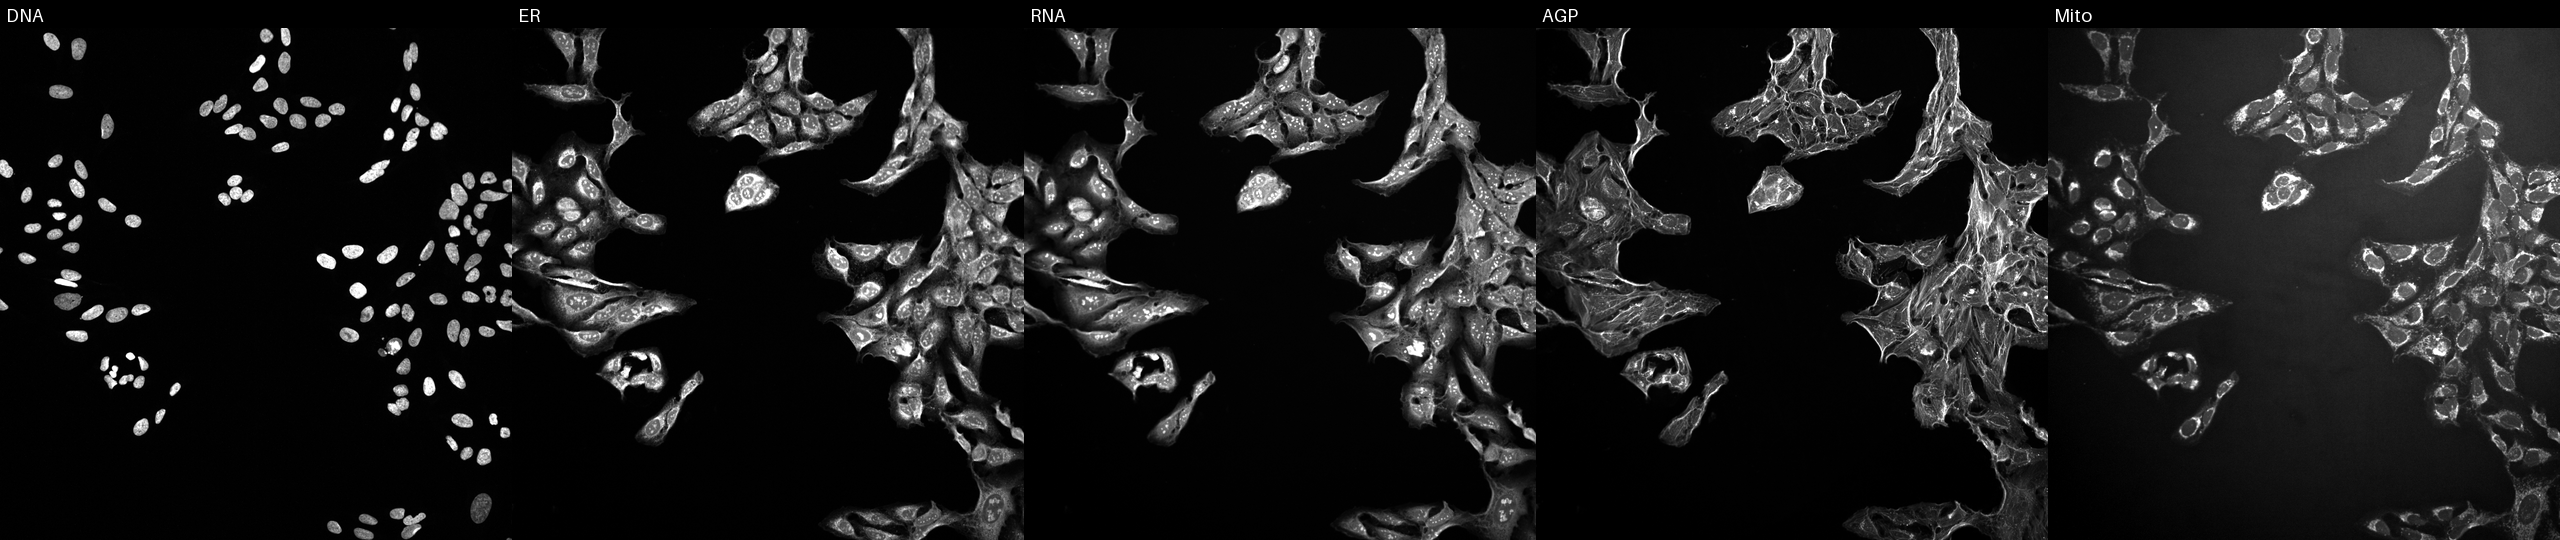
This image strip shows the five Cell Painting channels for a single field of U2OS cells exposed to a small-molecule compound (InChIKey UXUQIRNFBFRPAC-UHFFFAOYSA-N) (JUMP id JCP2022_092256). The five panels, left to right, show Hoechst 33342, concanavalin A, SYTO 14, phalloidin and WGA, MitoTracker. Source 10, plate Dest210727-153003, well P01.